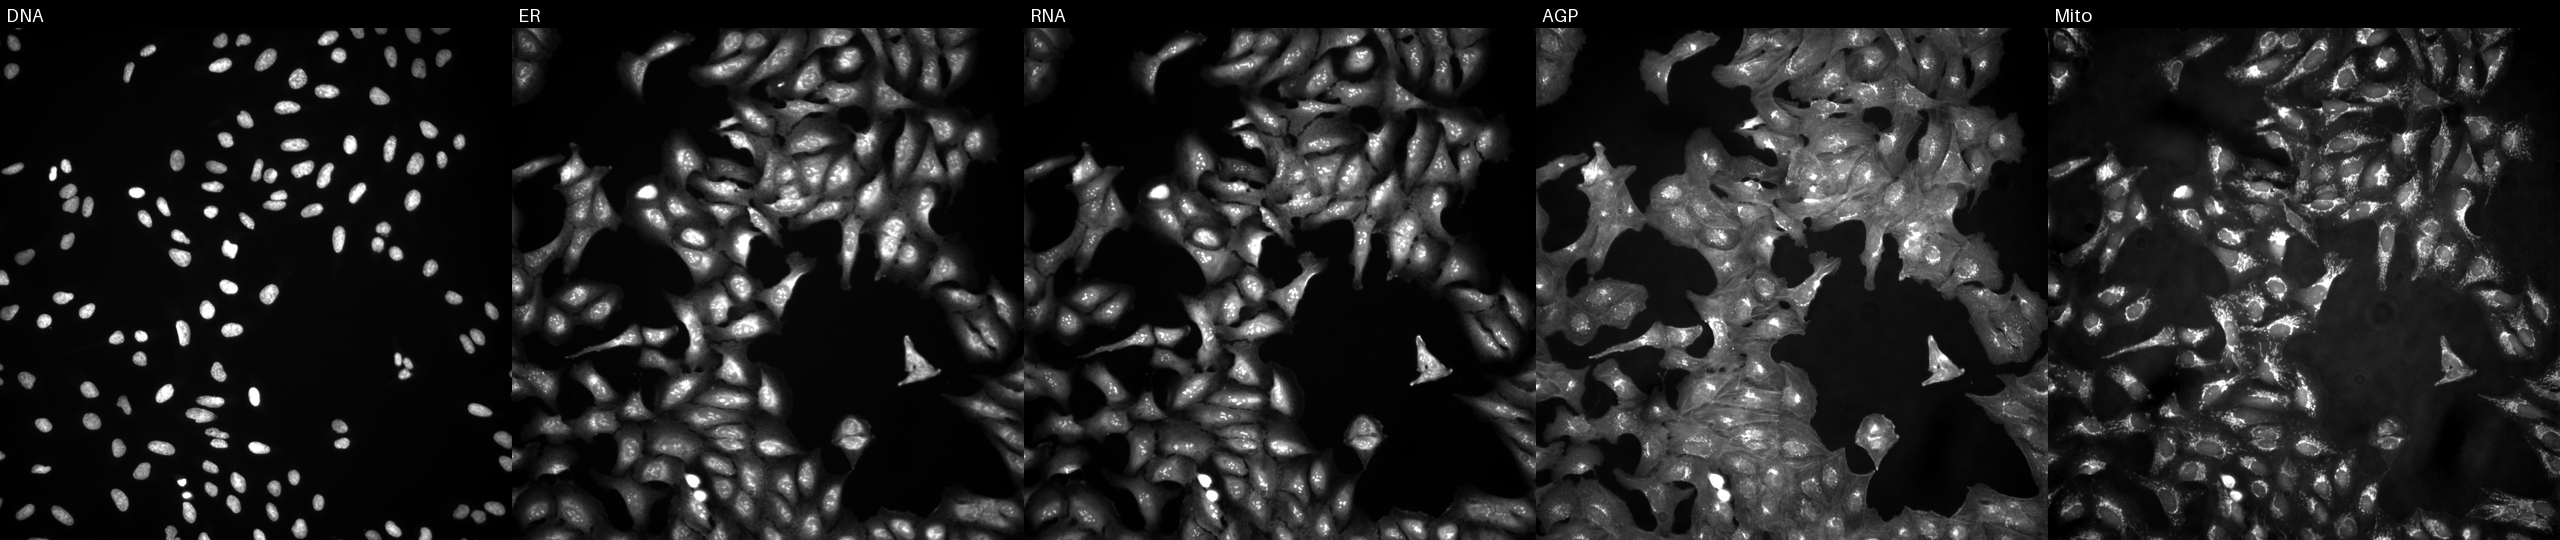
This image strip shows the five Cell Painting channels for a single field of U2OS cells untreated (empty-well control). The five panels, left to right, show DNA, ER, RNA, AGP, and Mito. Source 4, plate BR00123946, well K17.